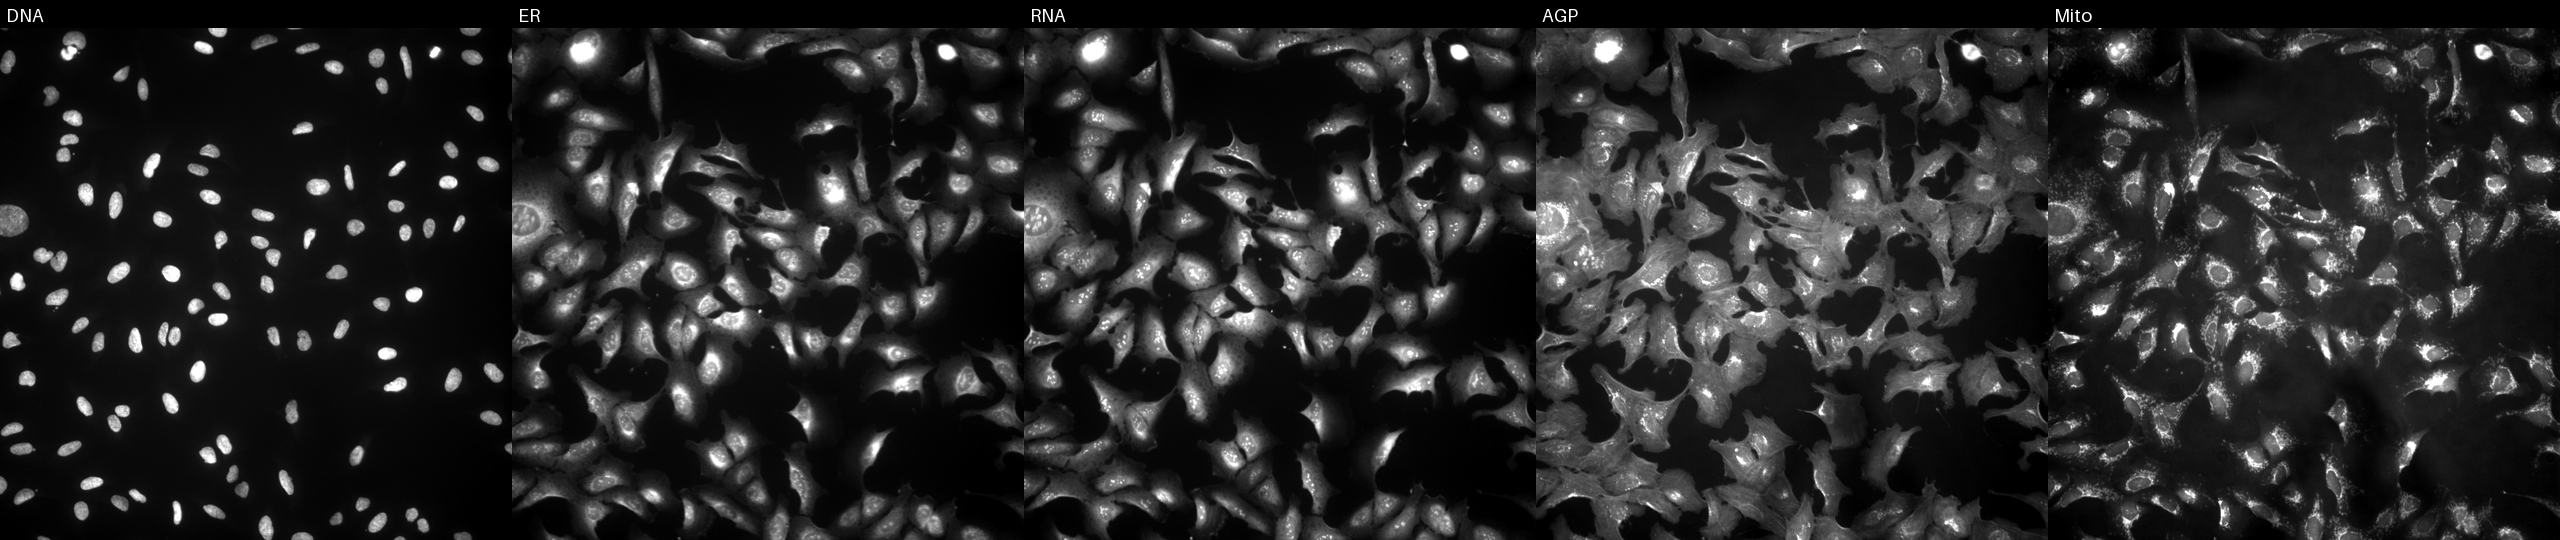
JUMP Cell Painting — ORF plate. U2OS cells transduced with an ORF construct for SERBP1 (JUMP id JCP2022_902742). Panels show, left to right, Hoechst 33342, concanavalin A, SYTO 14, phalloidin and WGA, MitoTracker. Source 4, plate BR00123506, well A08.